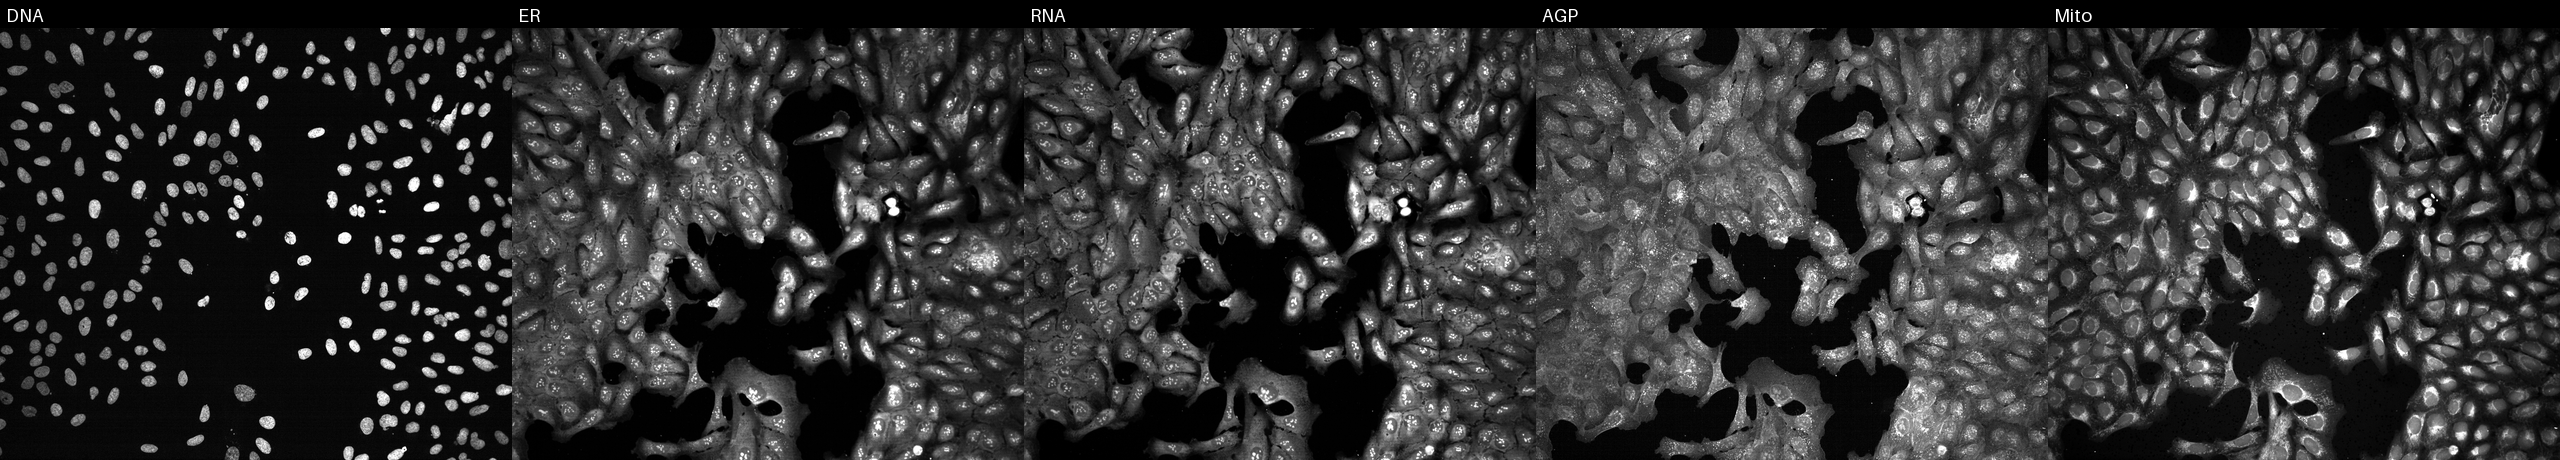
This image strip shows the five Cell Painting channels for a single field of U2OS cells CRISPR-edited to disrupt SAMD4A. Panels show, left to right, Hoechst 33342, concanavalin A, SYTO 14, phalloidin and WGA, MitoTracker. Source 13, plate CP-CC9-R5-01, well N03.